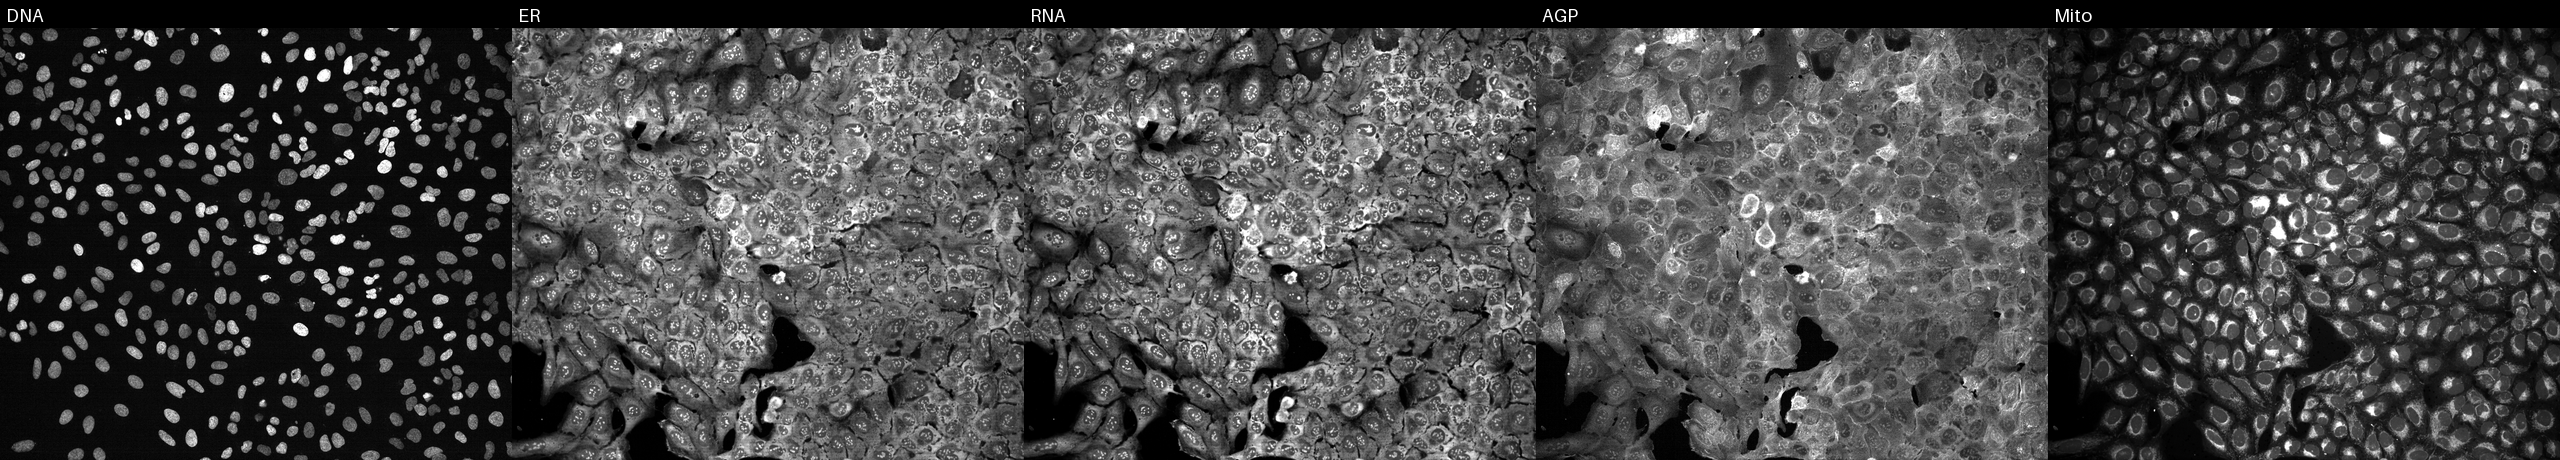
Five-channel Cell Painting image of U2OS cells with JRKL knocked out by CRISPR. Panels show, left to right, Hoechst 33342, concanavalin A, SYTO 14, phalloidin and WGA, MitoTracker. Source 13, plate CP-CC9-R2-02, well B17.